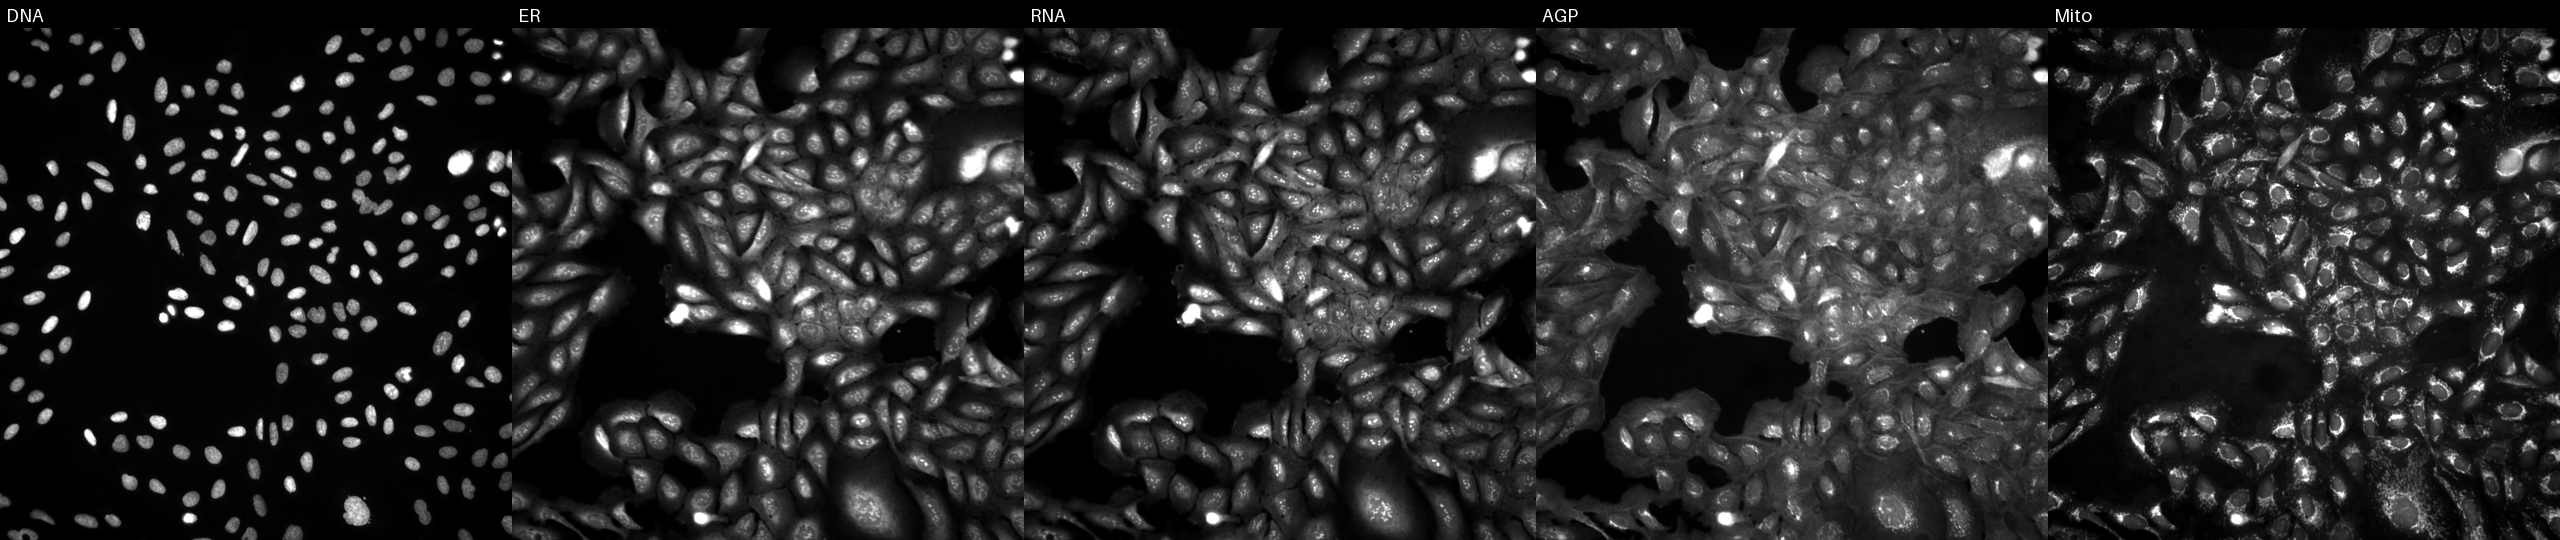
Channels (left→right): DNA, ER, RNA, AGP, and Mito. U2OS osteosarcoma cells in an empty control well (no perturbation). Cell Painting assay, JUMP-CP dataset. Source 4, plate BR00124793, well F09.